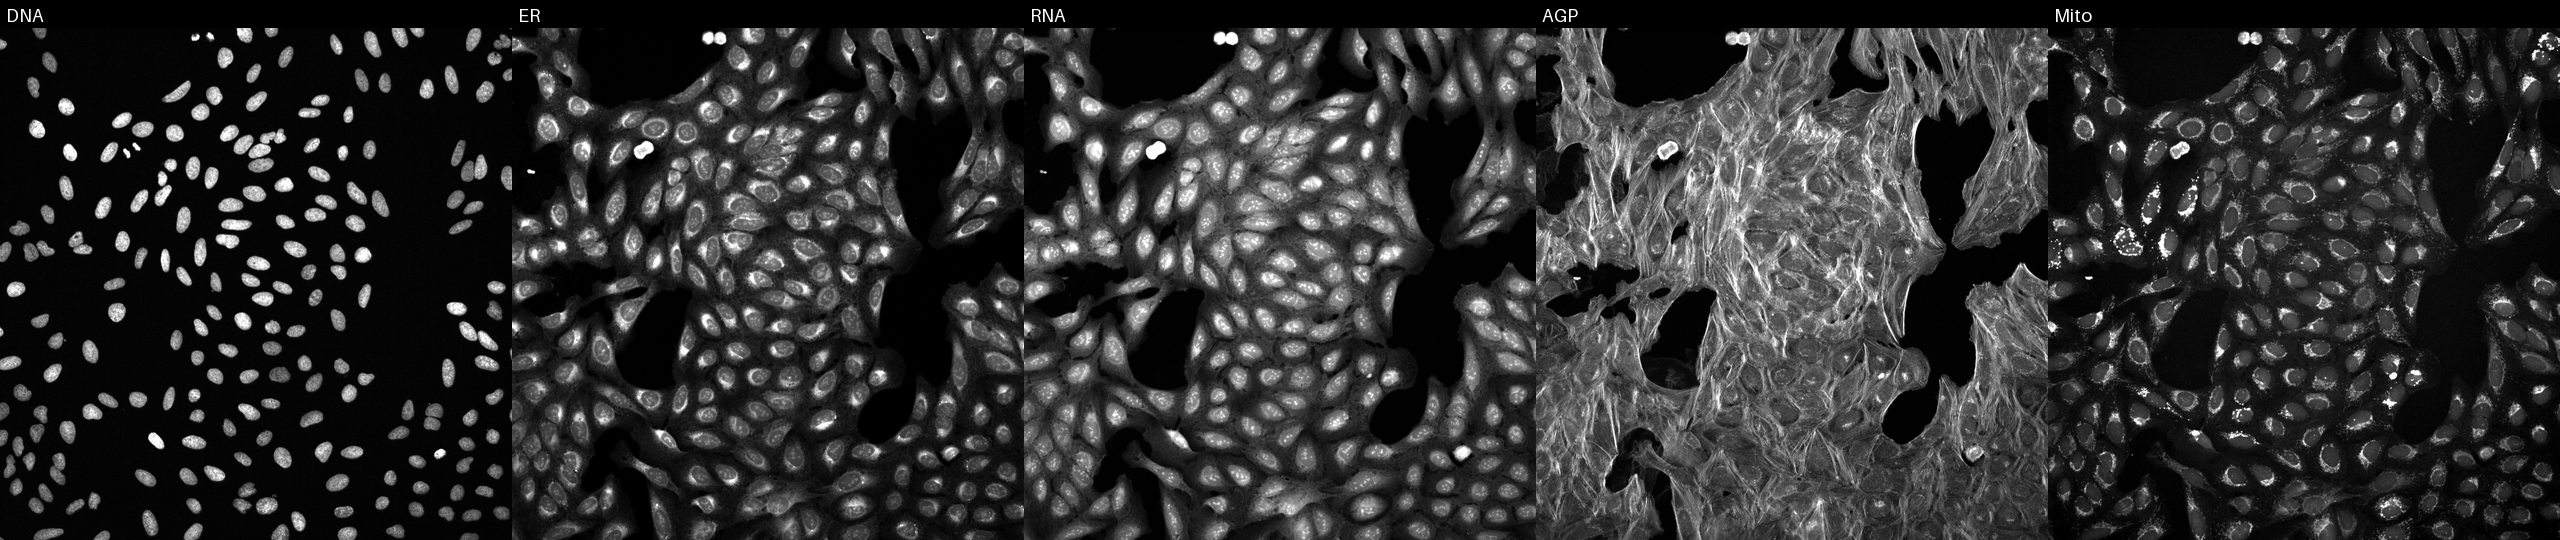
High-content fluorescence microscopy (Cell Painting). Cell line: U2OS. Perturbation: perturbed with a small-molecule compound (InChIKey YCPYOEKAKWDWBG-UHFFFAOYSA-N). Panels show, left to right, DNA (nuclei); ER (endoplasmic reticulum); RNA (nucleoli and cytoplasmic RNA); AGP (actin cytoskeleton, Golgi, and plasma membrane); Mito (mitochondria).